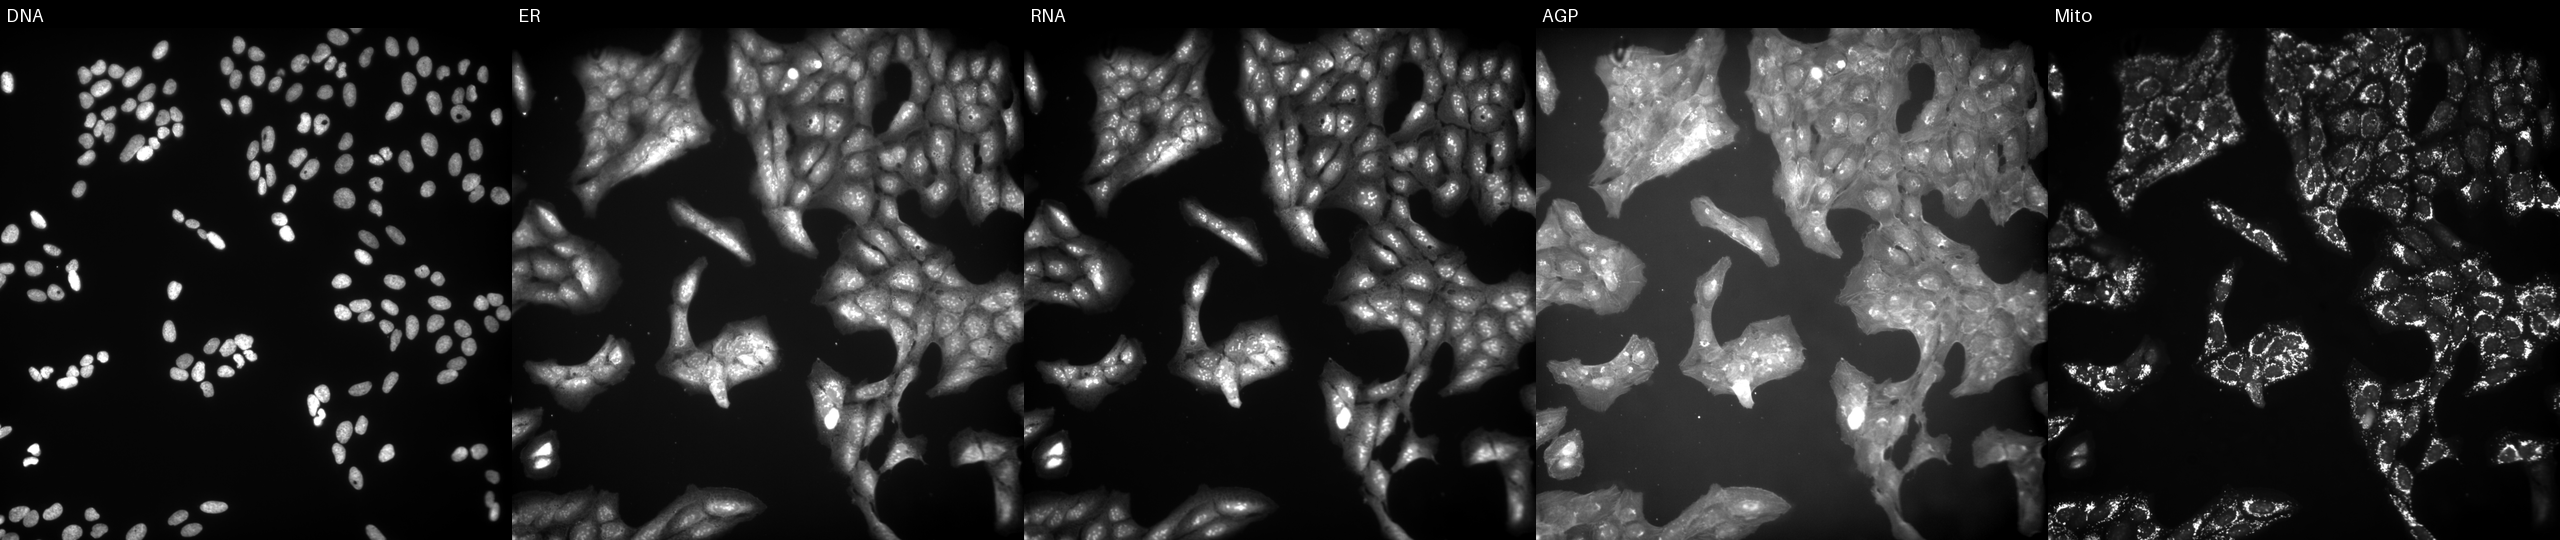
Five-channel Cell Painting image of U2OS cells treated with a small-molecule compound (InChIKey AOLCPXRGICDDCR-UHFFFAOYSA-N). The five panels, left to right, show DNA (nuclei); ER (endoplasmic reticulum); RNA (nucleoli and cytoplasmic RNA); AGP (actin cytoskeleton, Golgi, and plasma membrane); Mito (mitochondria). Source 9, plate GR00003381, well X40.